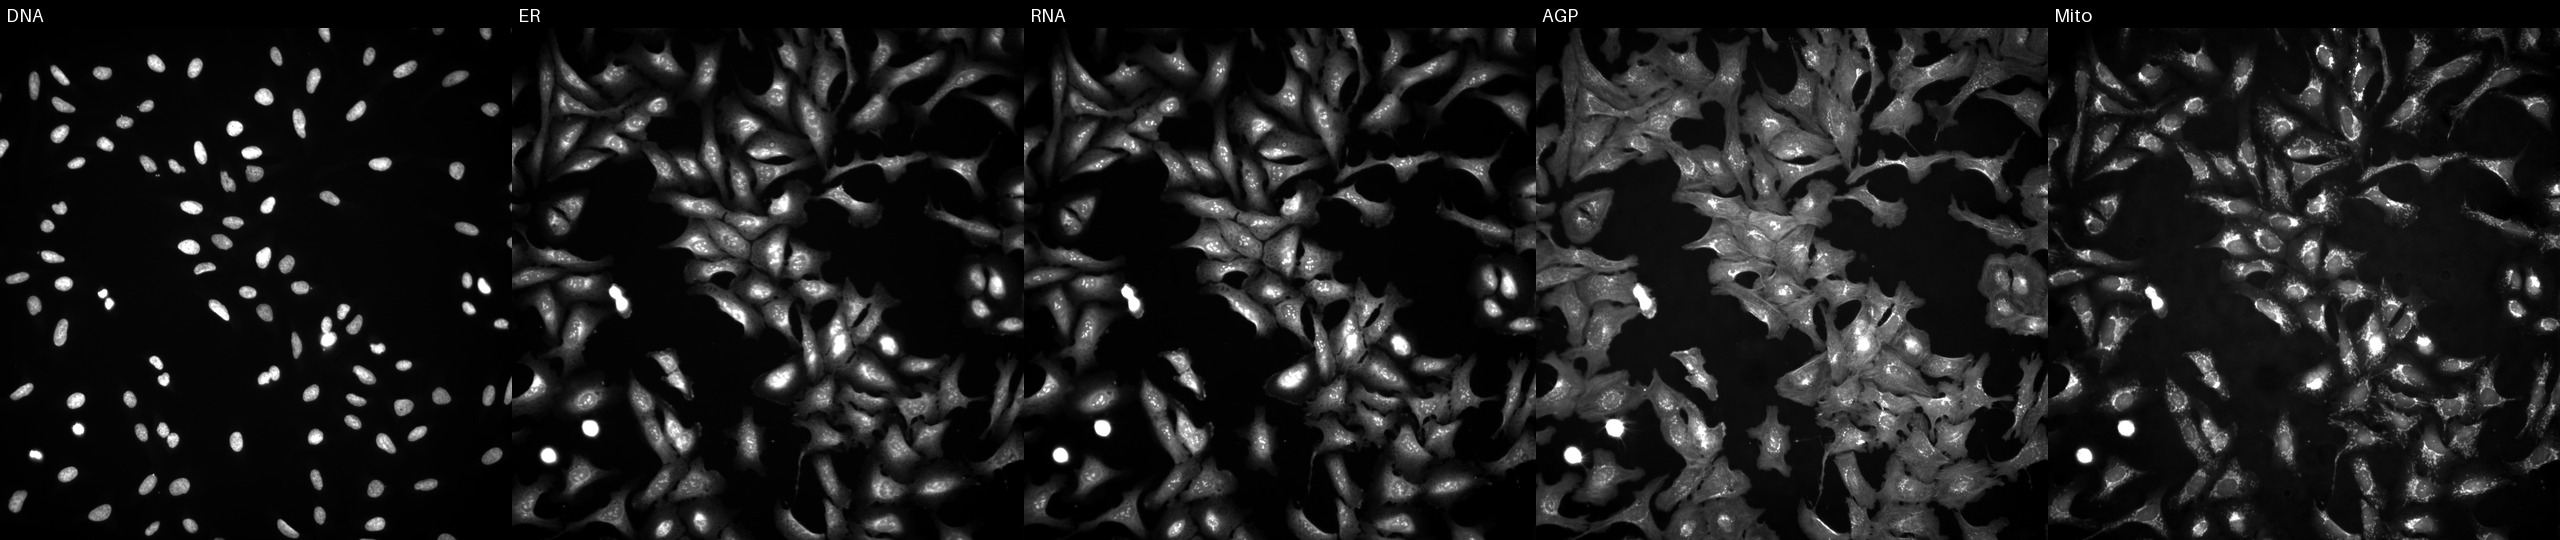
High-content fluorescence microscopy (Cell Painting). Cell line: U2OS. Perturbation: overexpressing PRKAA1 via ORF transduction. From left to right: DNA, ER, RNA, AGP, and Mito.